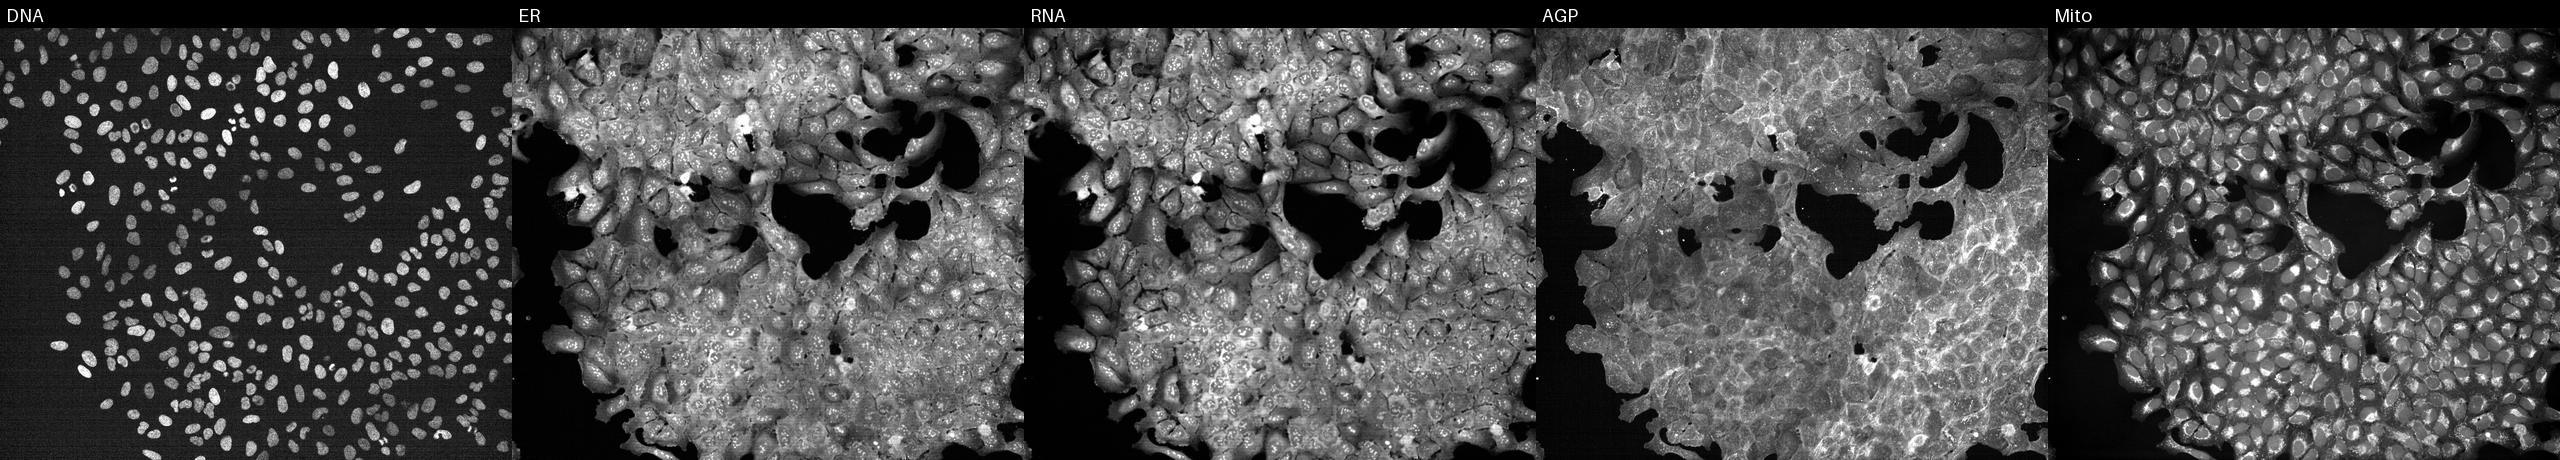
JUMP Cell Painting — TARGET2 plate. U2OS cells exposed to DMSO alone as a negative control (JUMP id JCP2022_033924). From left to right: DNA (nuclei); ER (endoplasmic reticulum); RNA (nucleoli and cytoplasmic RNA); AGP (actin cytoskeleton, Golgi, and plasma membrane); Mito (mitochondria). Source 7, plate CP3-SC1-25, well B12.